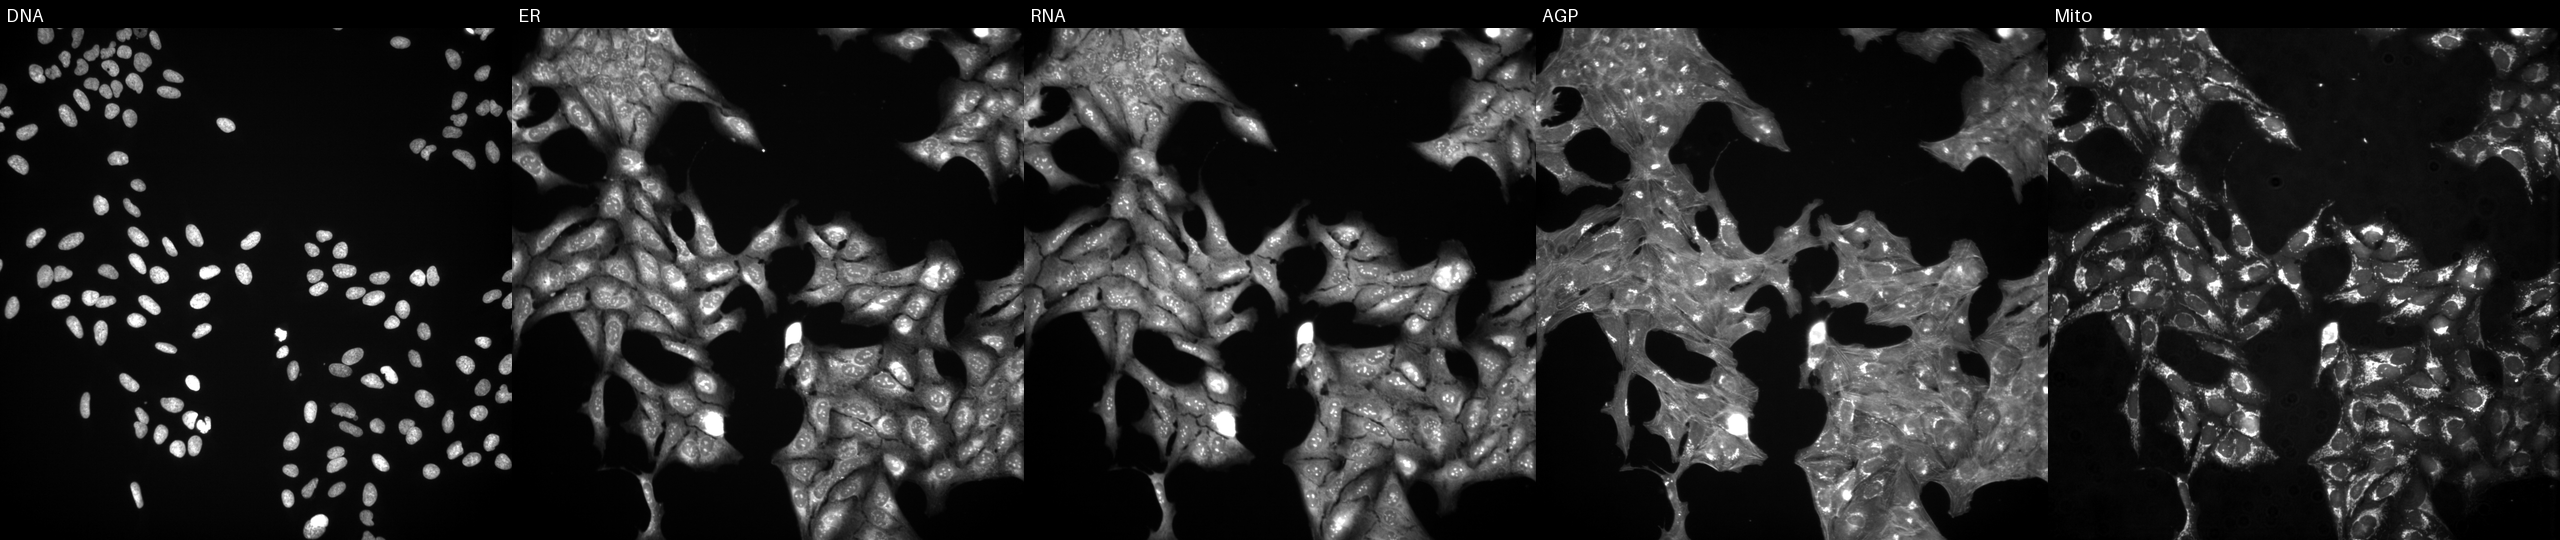
High-content fluorescence microscopy (Cell Painting). Cell line: U2OS. Perturbation: treated with a small-molecule compound. From left to right: DNA (nuclei); ER (endoplasmic reticulum); RNA (nucleoli and cytoplasmic RNA); AGP (actin cytoskeleton, Golgi, and plasma membrane); Mito (mitochondria). Source 3, plate JCPQC052, well J23.